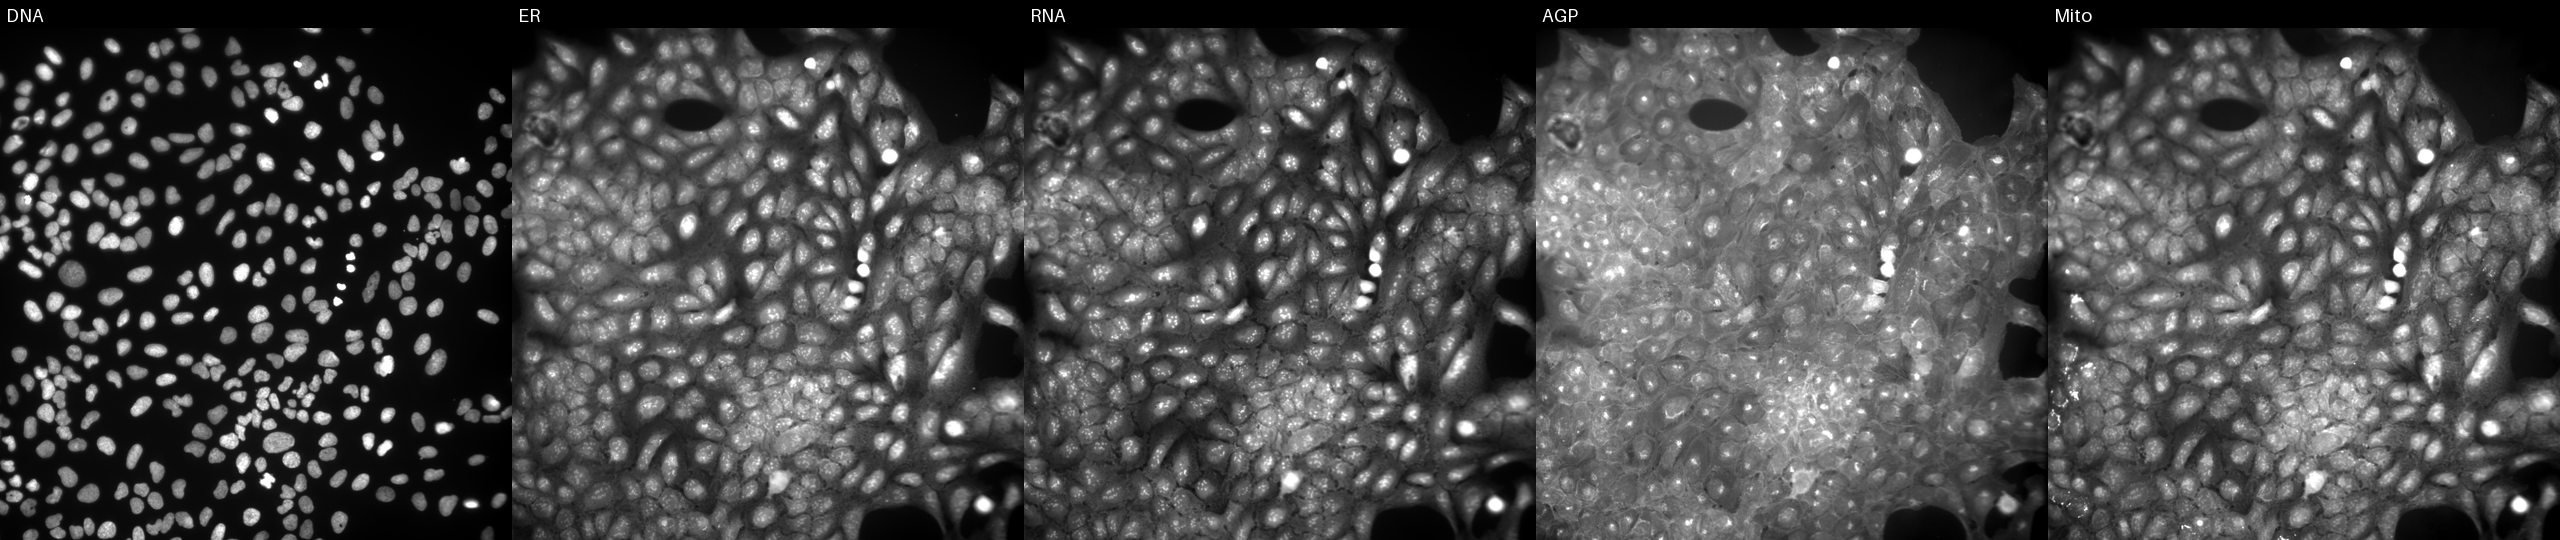
Panels show, left to right, Hoechst 33342, concanavalin A, SYTO 14, phalloidin and WGA, MitoTracker. U2OS osteosarcoma cells perturbed with a small-molecule compound. Cell Painting assay, JUMP-CP dataset. Source 9, plate GR00003382, well AF45.